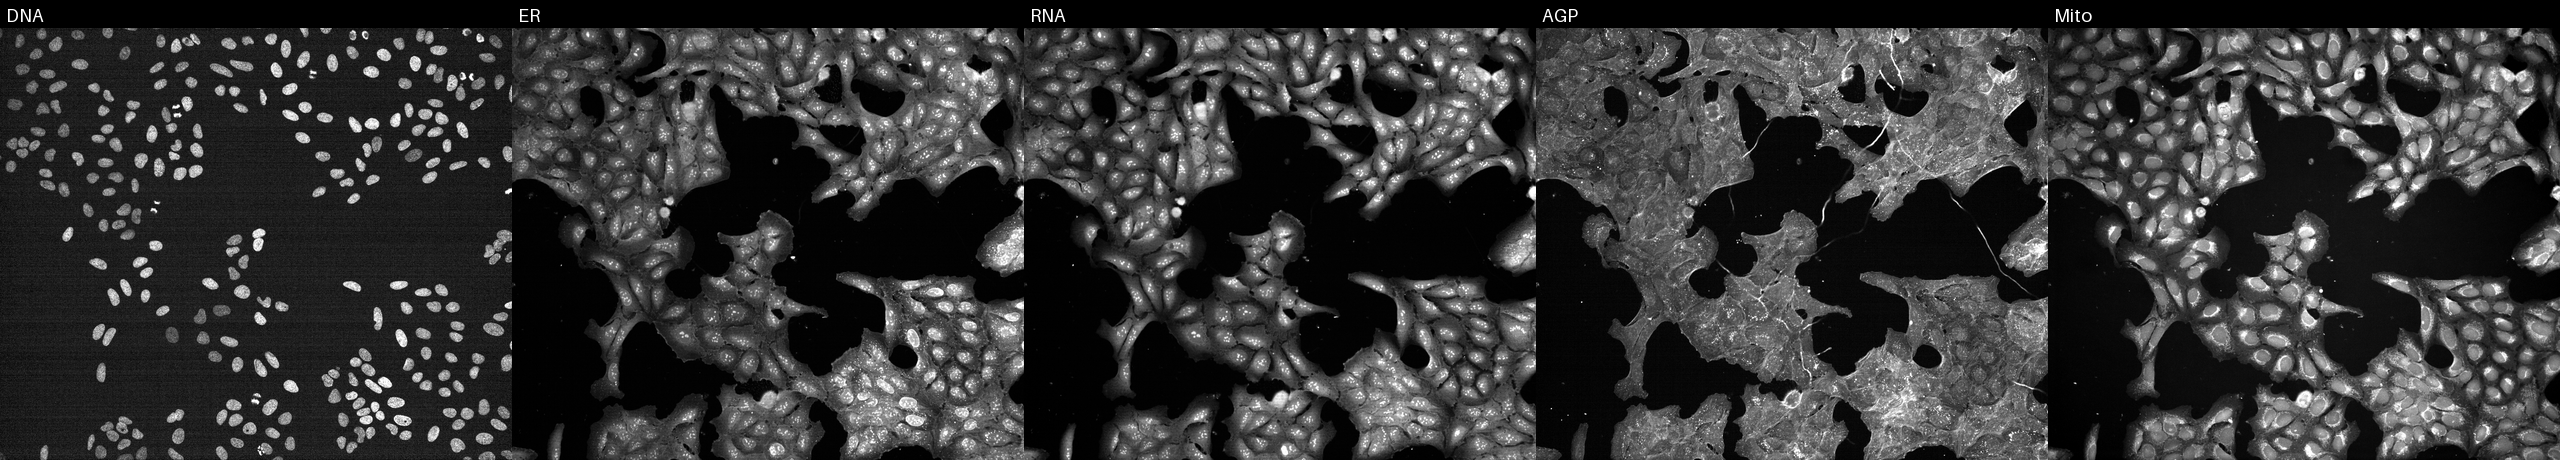
JUMP Cell Painting — TARGET2 plate. U2OS cells treated with a small-molecule compound. From left to right: DNA (nuclei); ER (endoplasmic reticulum); RNA (nucleoli and cytoplasmic RNA); AGP (actin cytoskeleton, Golgi, and plasma membrane); Mito (mitochondria). Source 7, plate CP1-SC1-25, well F08.